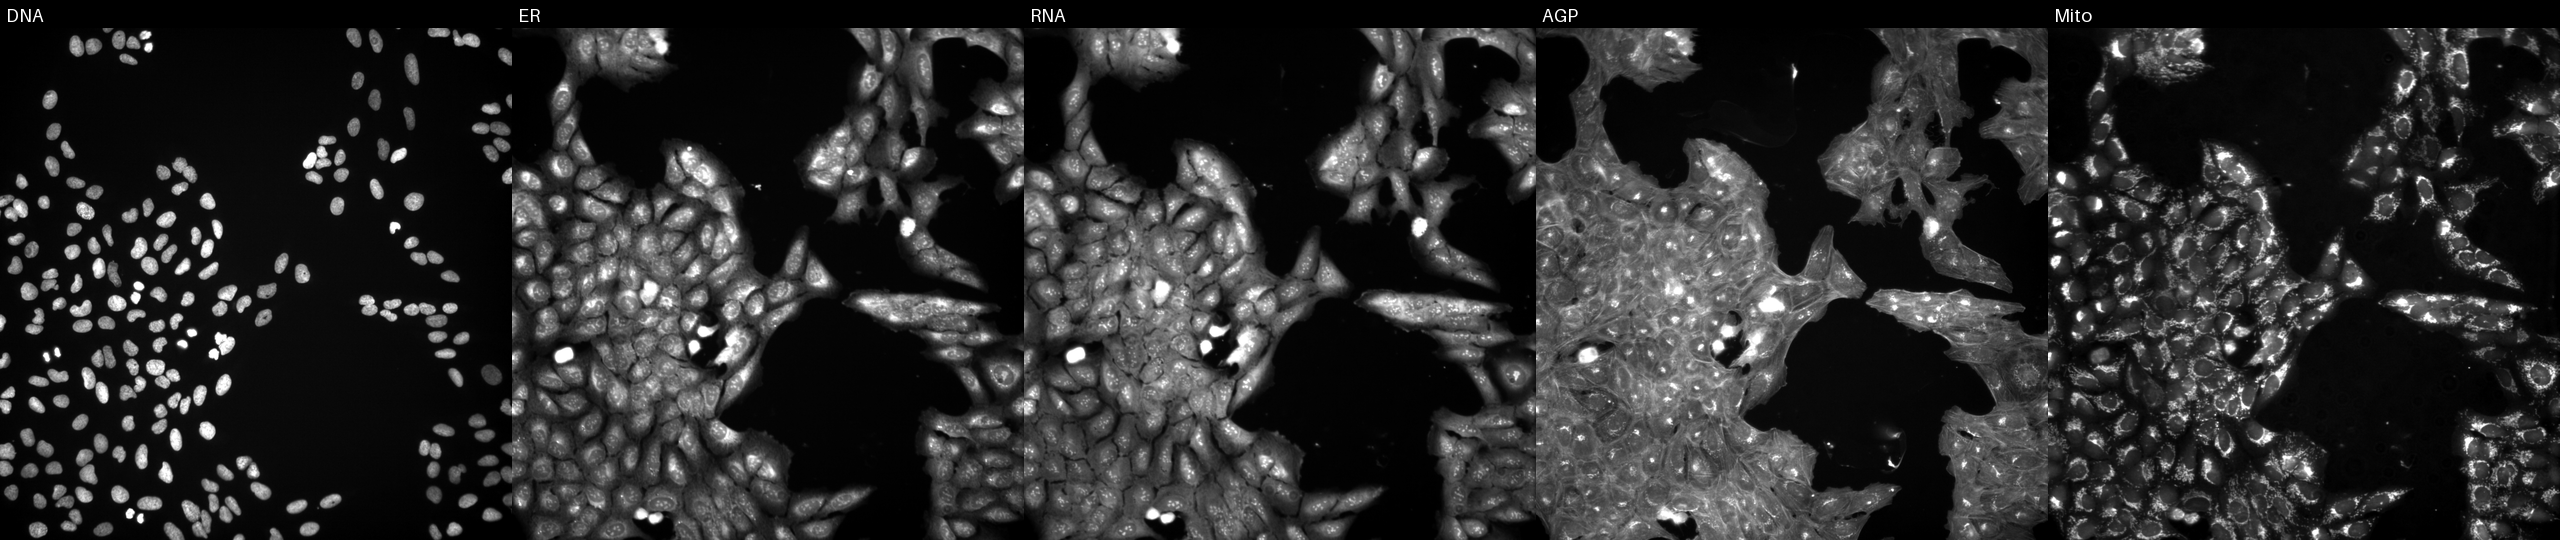
High-content fluorescence microscopy (Cell Painting). Cell line: U2OS. Perturbation: perturbed with a small-molecule compound (InChIKey XRYHWBQNTJUJLS-UHFFFAOYSA-N) (JUMP id JCP2022_105648). From left to right: DNA (nuclei); ER (endoplasmic reticulum); RNA (nucleoli and cytoplasmic RNA); AGP (actin cytoskeleton, Golgi, and plasma membrane); Mito (mitochondria).